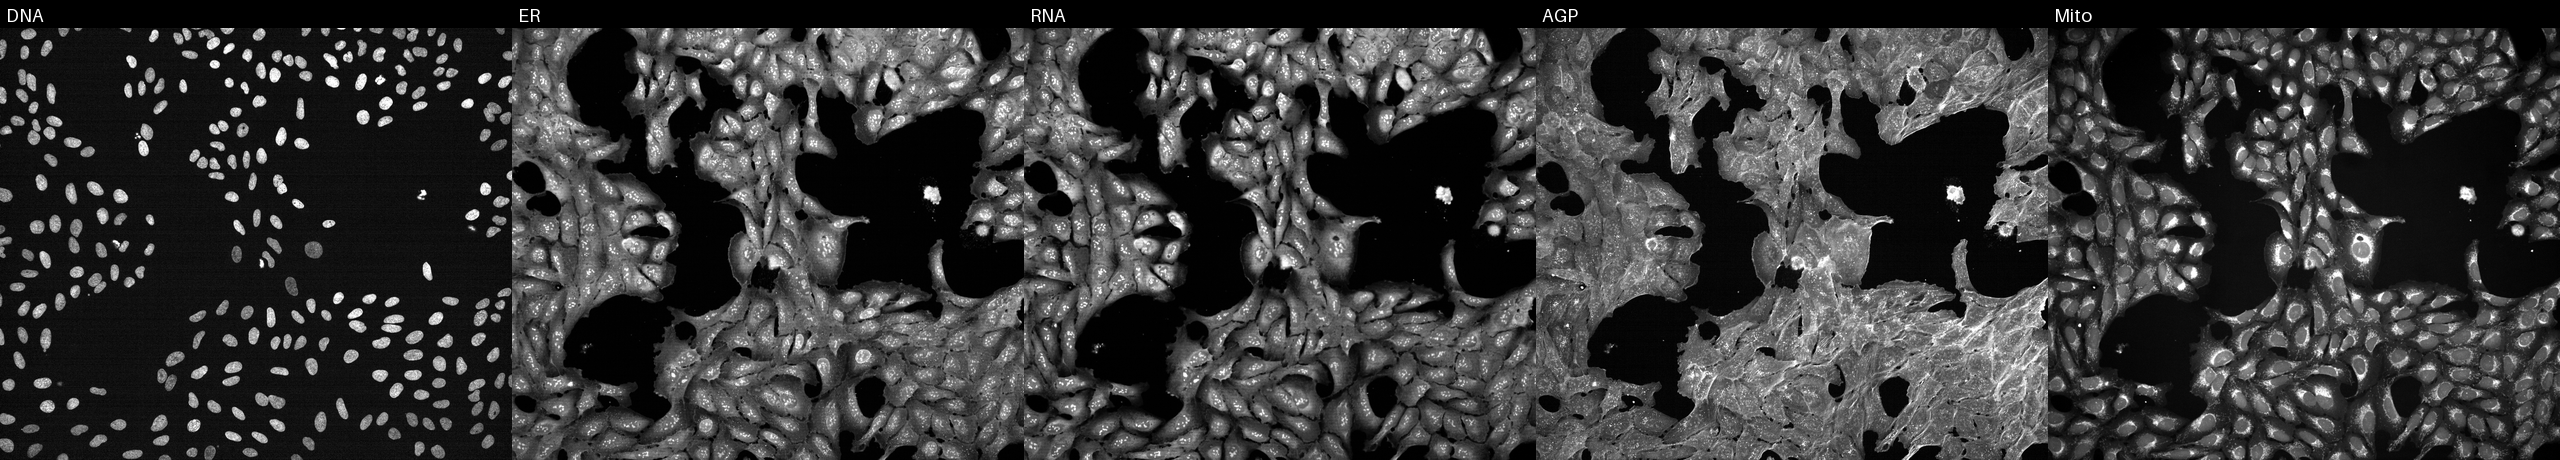
The five panels, left to right, show Hoechst 33342, concanavalin A, SYTO 14, phalloidin and WGA, MitoTracker. U2OS osteosarcoma cells exposed to a small-molecule compound (InChIKey PKYKNPLSFOKASK-UHFFFAOYSA-N) [SMILES: CCCCc1c(O)n(-c2ccccc2)n(-c2ccccc2)c1=O] (JUMP id JCP2022_069285). Cell Painting assay, JUMP-CP dataset.